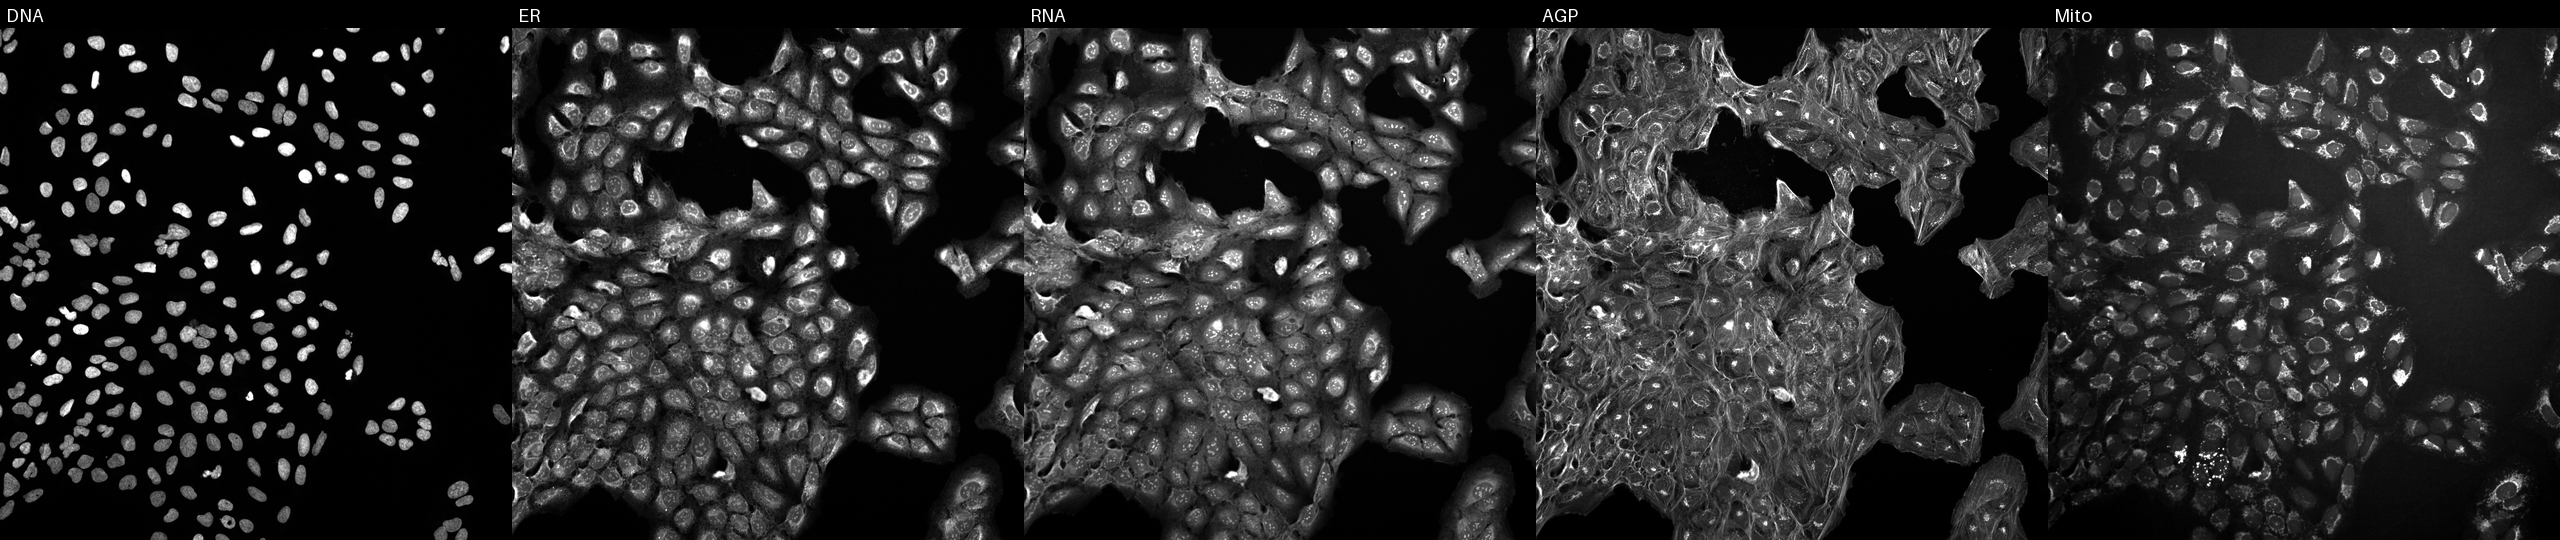
JUMP Cell Painting — COMPOUND plate. U2OS cells in an empty control well (no perturbation). From left to right: Hoechst 33342, concanavalin A, SYTO 14, phalloidin and WGA, MitoTracker.